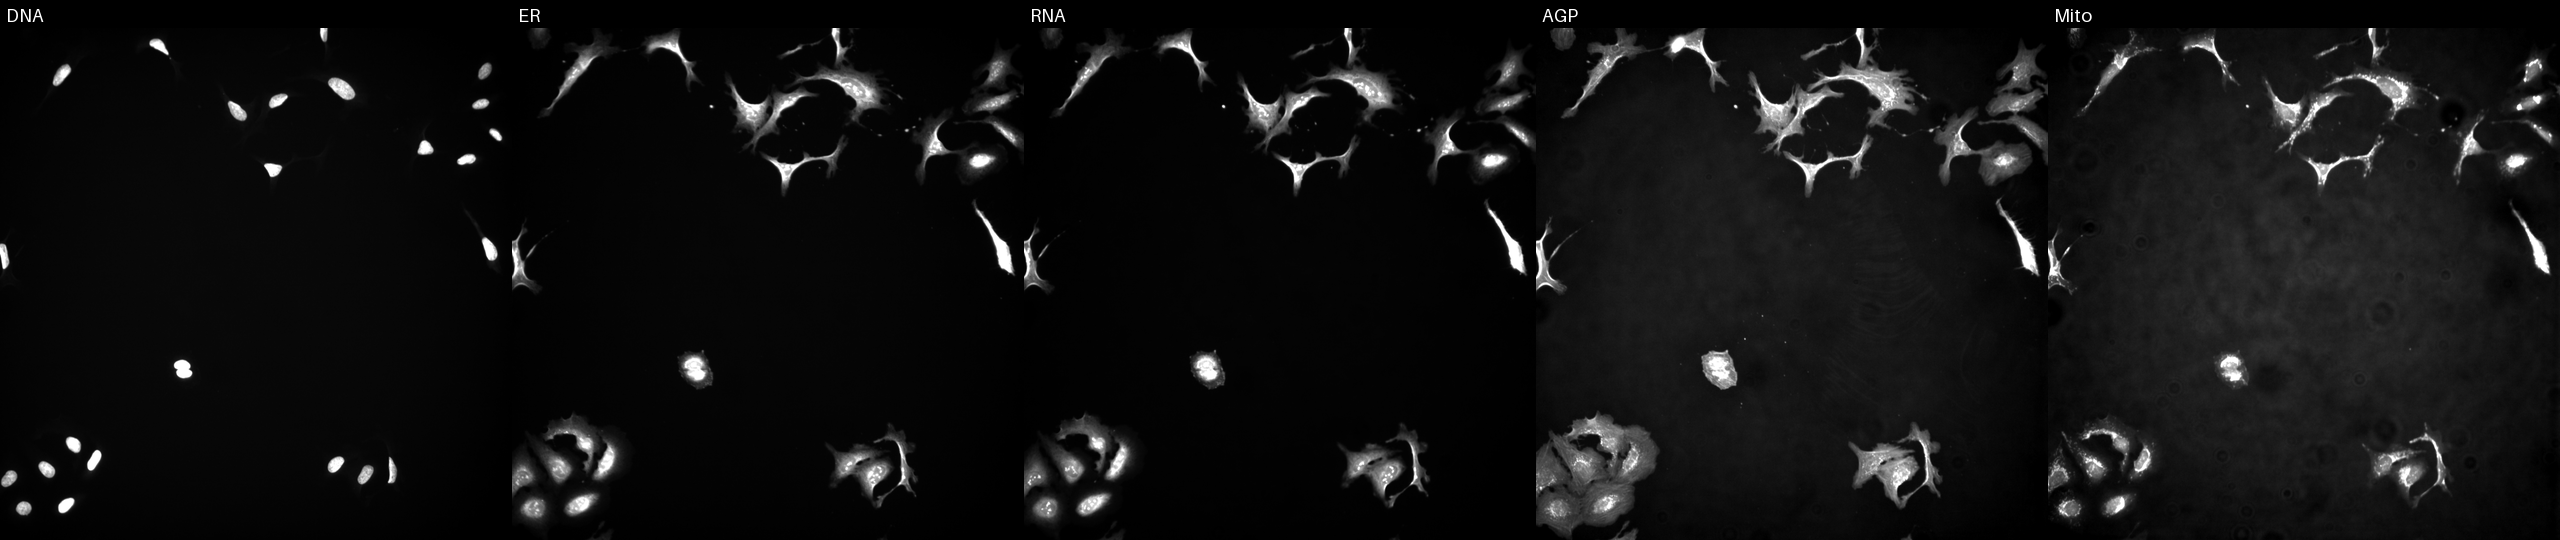
This image strip shows the five Cell Painting channels for a single field of U2OS cells with HK2 overexpressed (ORF) (JUMP id JCP2022_913695). From left to right: DNA (nuclei); ER (endoplasmic reticulum); RNA (nucleoli and cytoplasmic RNA); AGP (actin cytoskeleton, Golgi, and plasma membrane); Mito (mitochondria). Source 4, plate BR00123945, well J05.